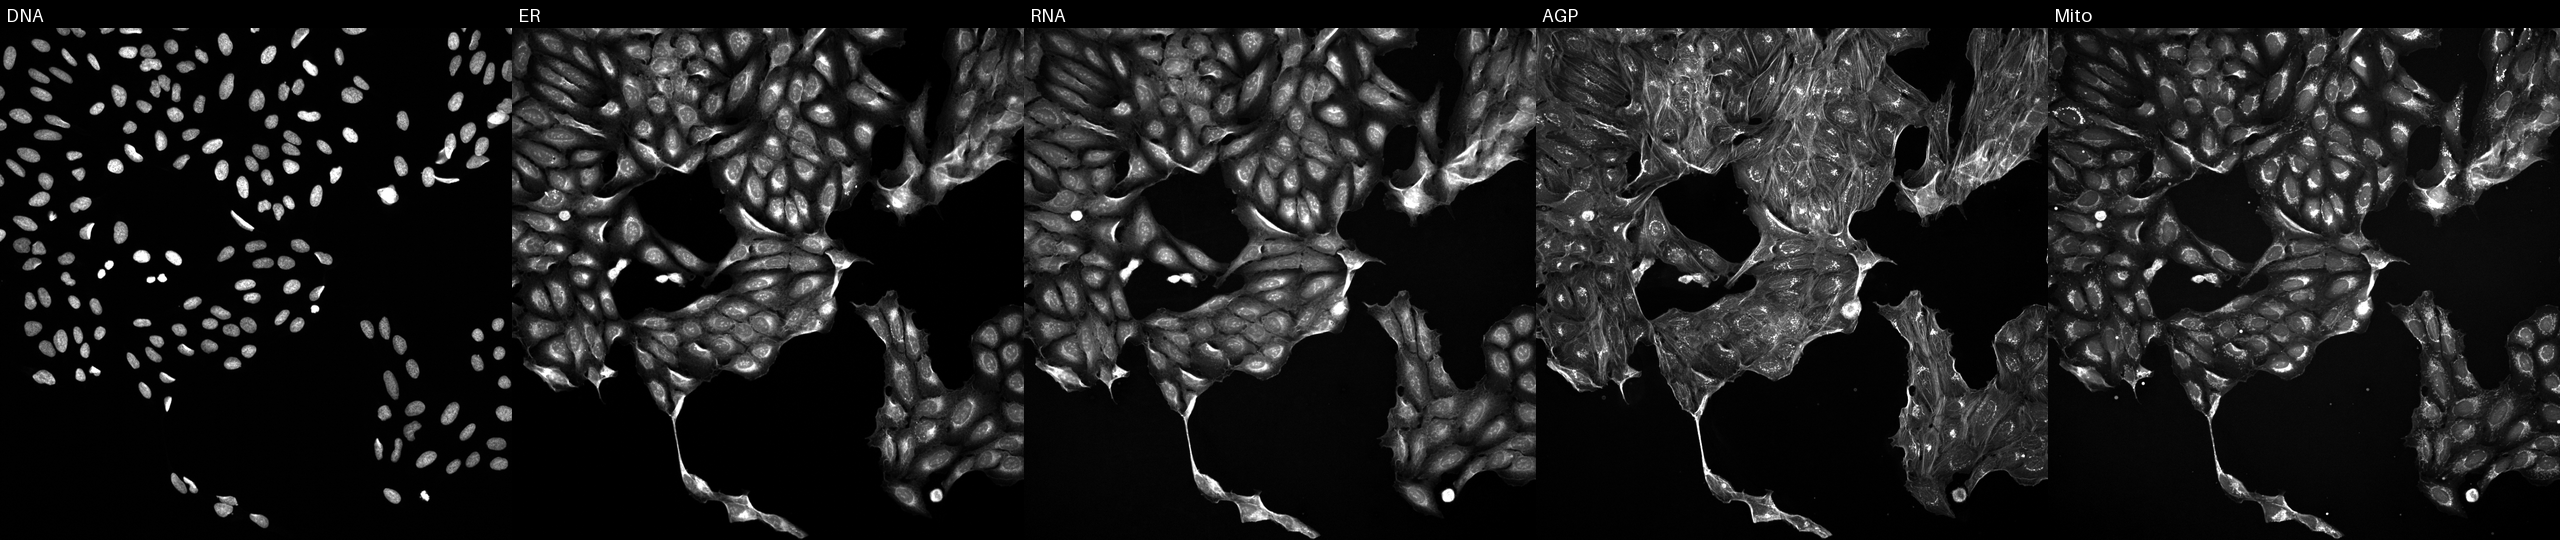
Five-channel Cell Painting image of U2OS cells treated with a small-molecule compound (InChIKey ZJVFLBOZORBYFE-UHFFFAOYSA-N) [SMILES: CC(C)C(=O)c1c(C(C)C)nn2ccccc12] (JUMP id JCP2022_113779). From left to right: DNA (nuclei); ER (endoplasmic reticulum); RNA (nucleoli and cytoplasmic RNA); AGP (actin cytoskeleton, Golgi, and plasma membrane); Mito (mitochondria).